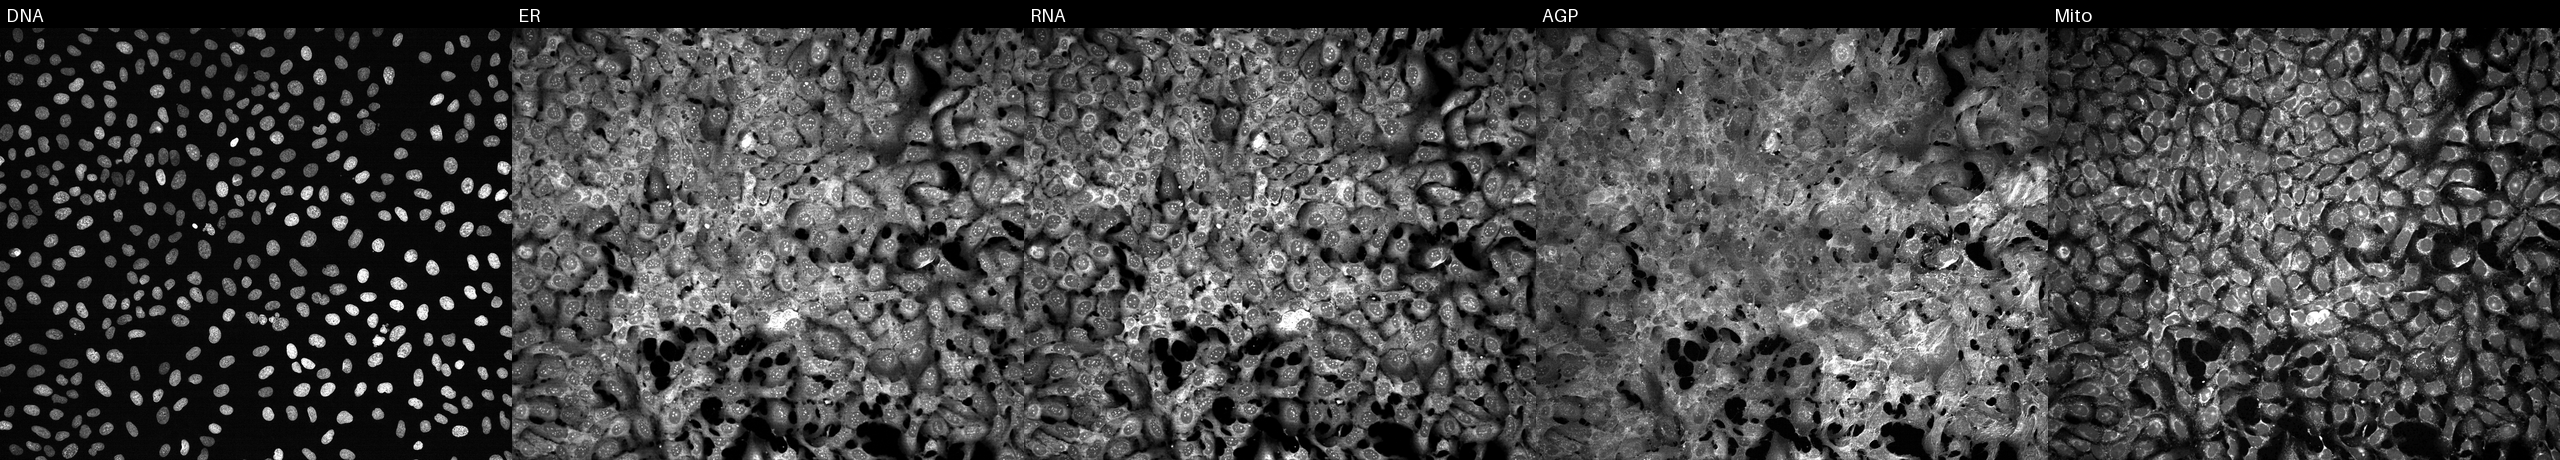
High-content fluorescence microscopy (Cell Painting). Cell line: U2OS. Perturbation: treated with FK-866 (positive-control compound). Channels (left→right): DNA (nuclei); ER (endoplasmic reticulum); RNA (nucleoli and cytoplasmic RNA); AGP (actin cytoskeleton, Golgi, and plasma membrane); Mito (mitochondria).